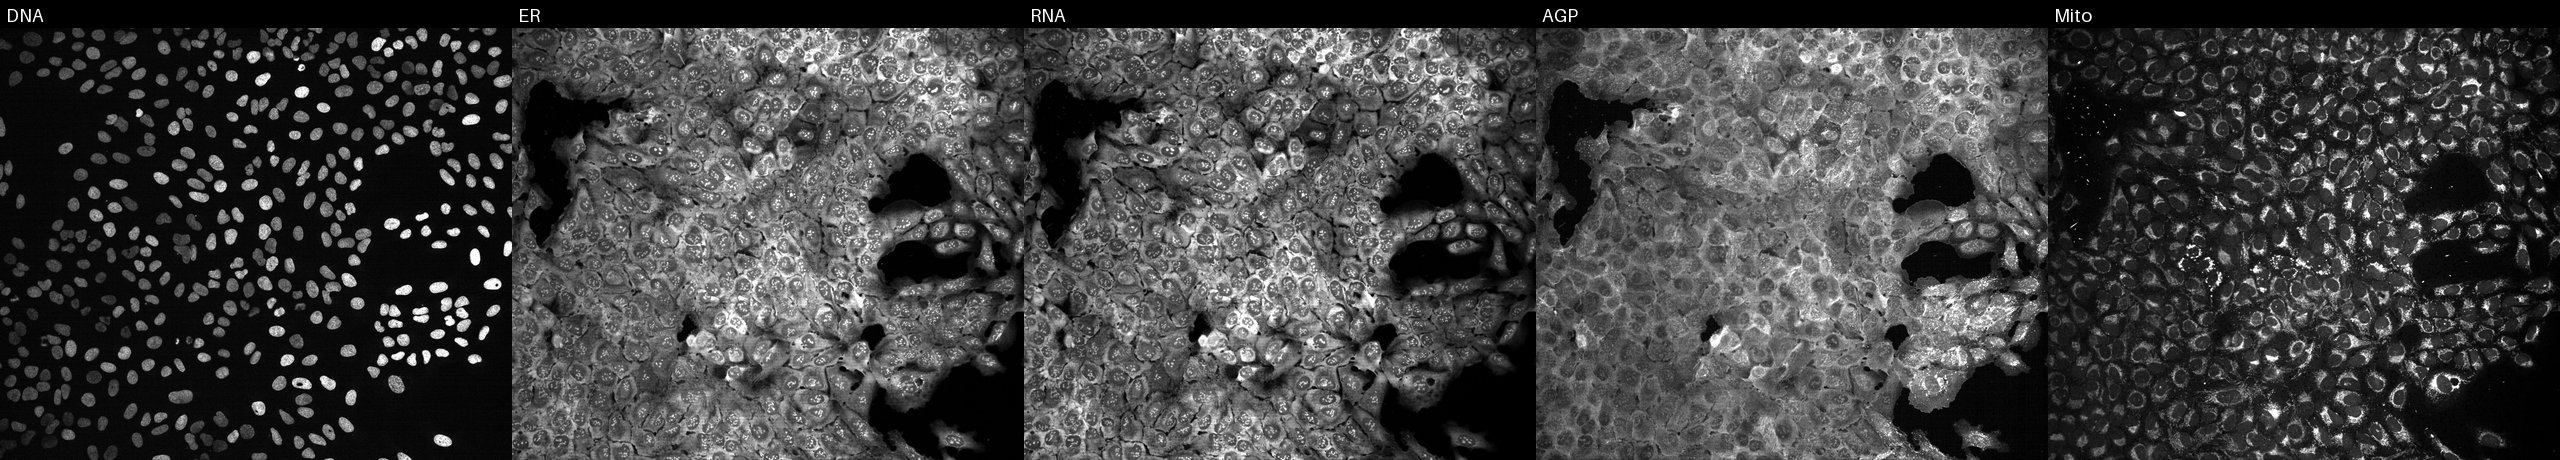
The five panels, left to right, show DNA (nuclei); ER (endoplasmic reticulum); RNA (nucleoli and cytoplasmic RNA); AGP (actin cytoskeleton, Golgi, and plasma membrane); Mito (mitochondria). U2OS osteosarcoma cells exposed to the positive-control compound aloxistatin (JUMP id JCP2022_085227). Cell Painting assay, JUMP-CP dataset.